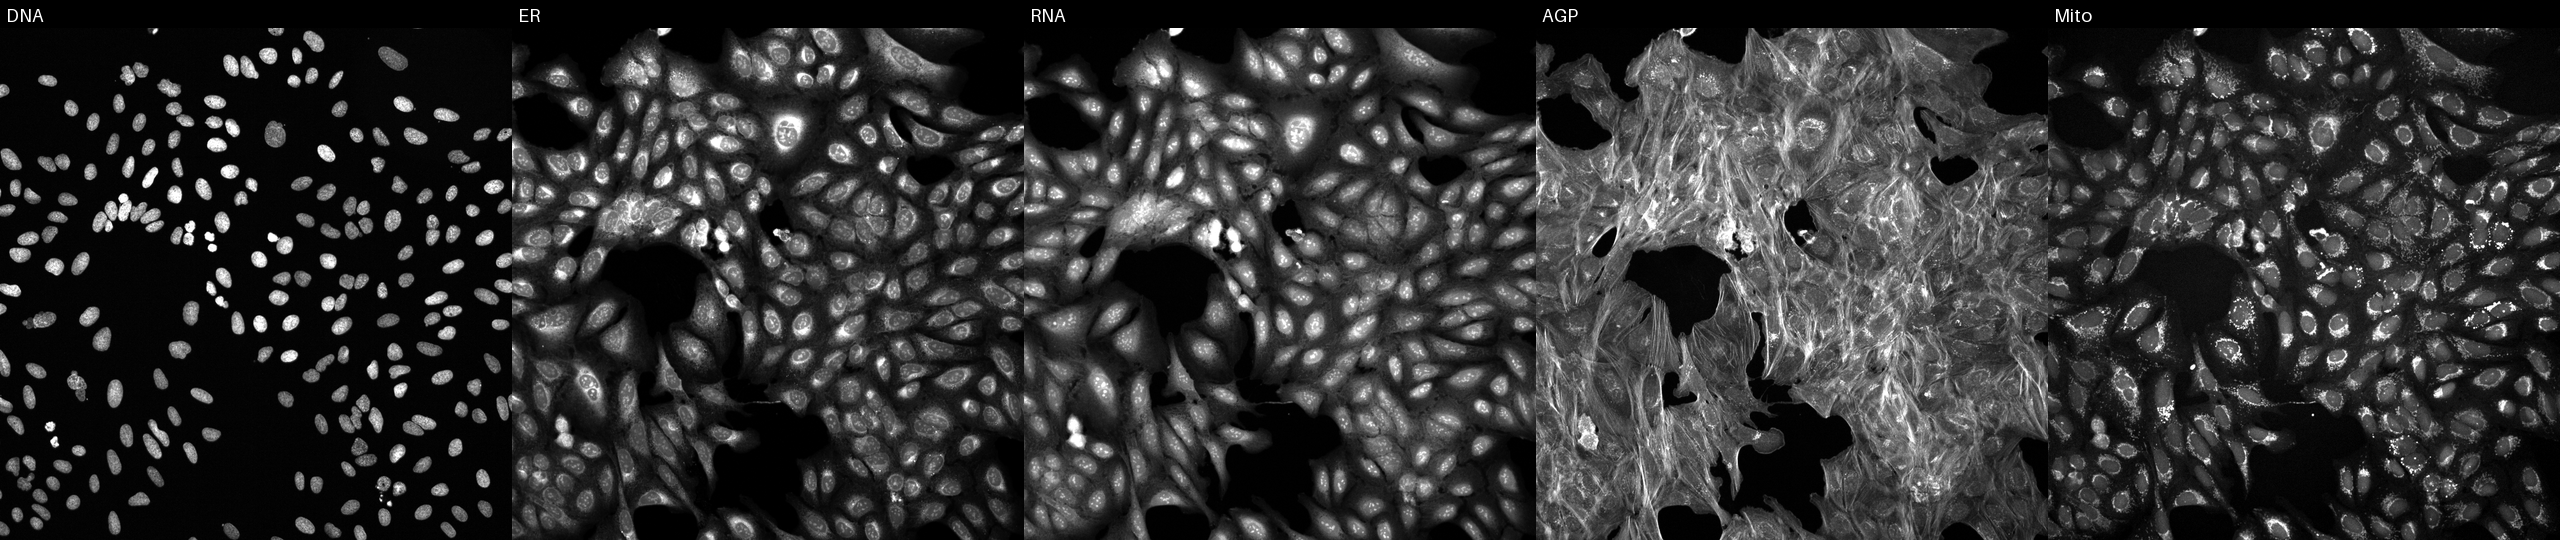
High-content fluorescence microscopy (Cell Painting). Cell line: U2OS. Perturbation: treated with a small-molecule compound. From left to right: DNA, ER, RNA, AGP, and Mito.